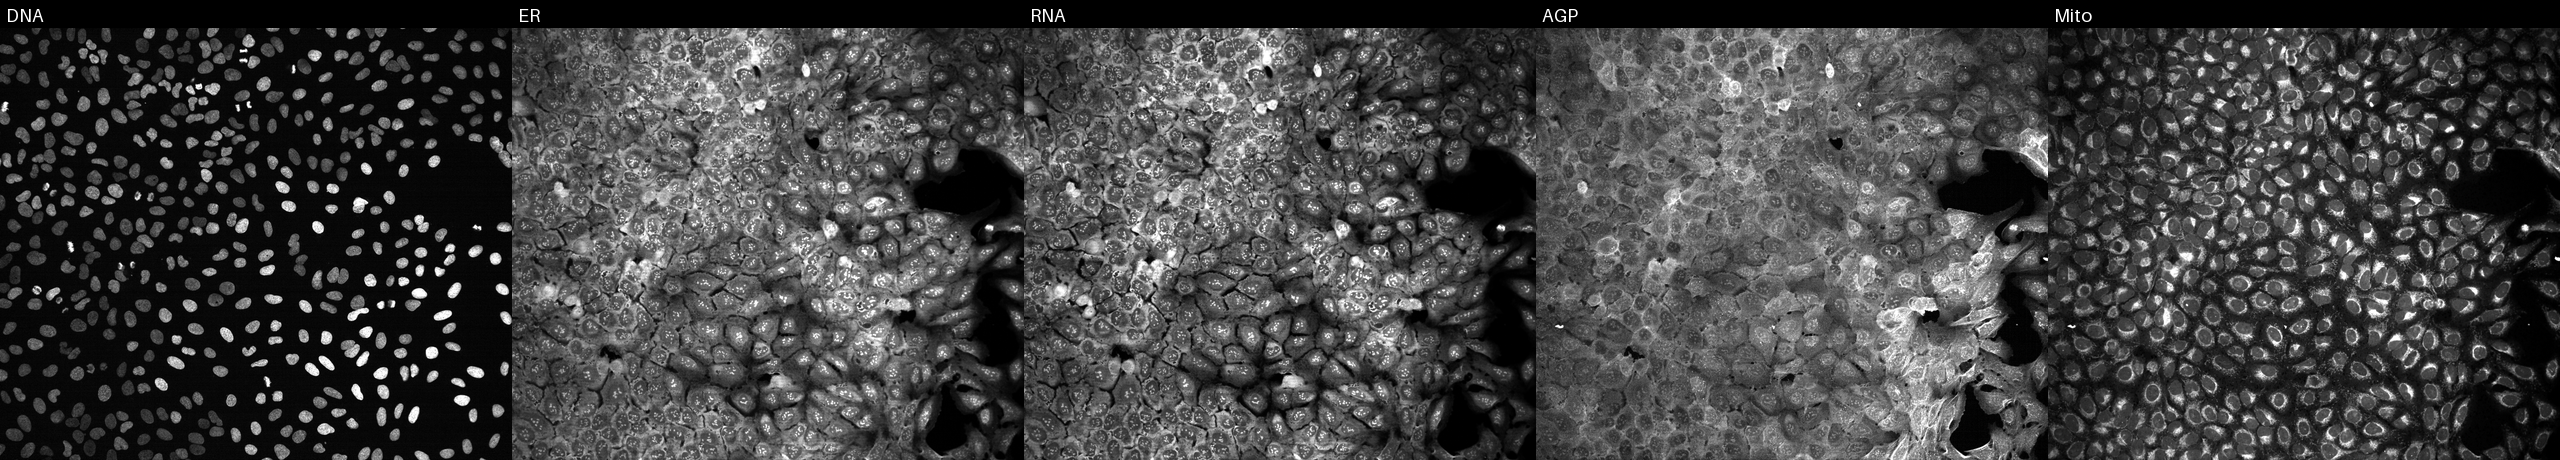
High-content fluorescence microscopy (Cell Painting). Cell line: U2OS. Perturbation: with no CRISPR guide (negative control) (JUMP id JCP2022_800001). The five panels, left to right, show DNA (nuclei); ER (endoplasmic reticulum); RNA (nucleoli and cytoplasmic RNA); AGP (actin cytoskeleton, Golgi, and plasma membrane); Mito (mitochondria). Source 13, plate CP-CC9-R3-02, well K02.